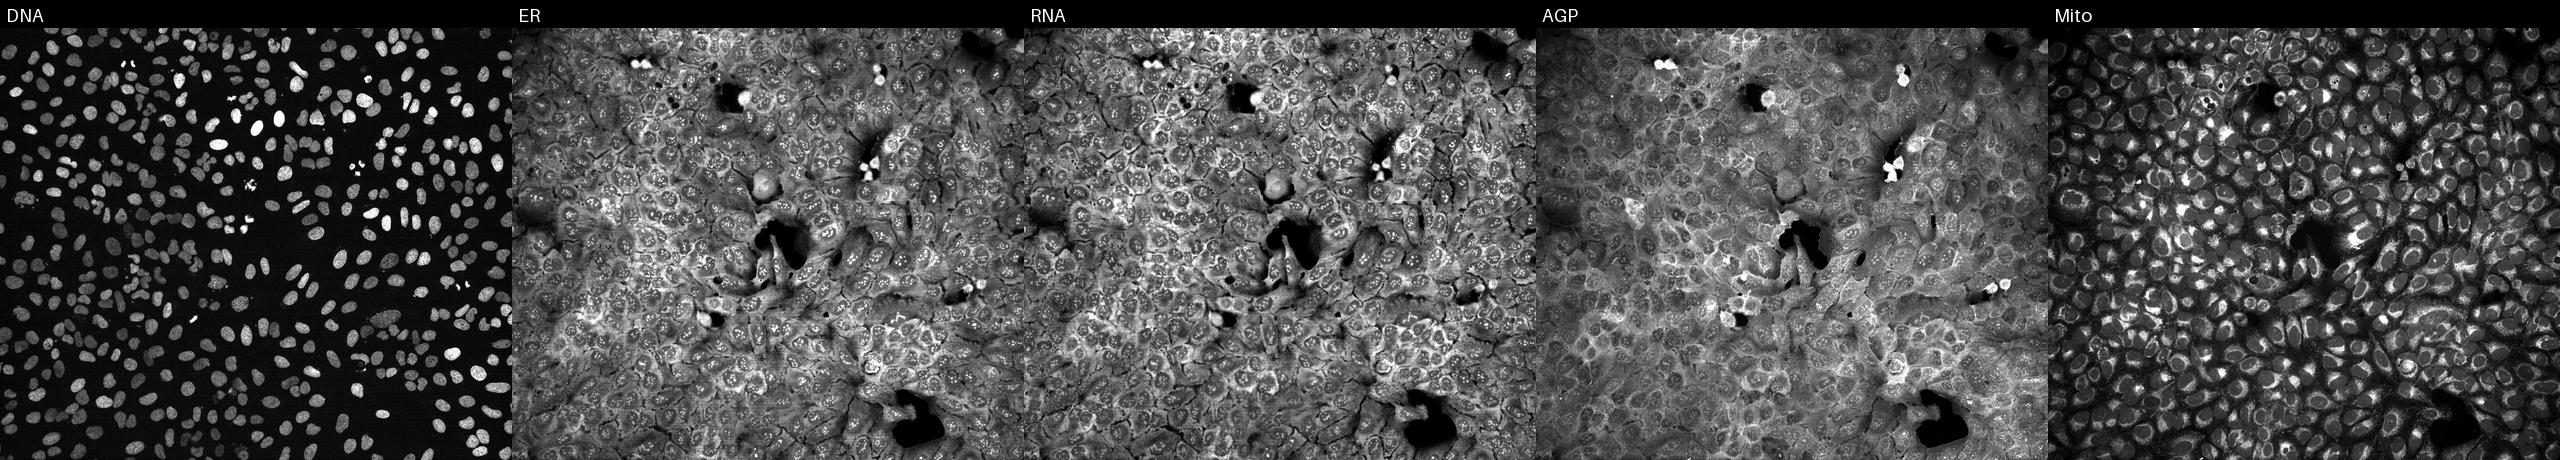
High-content fluorescence microscopy (Cell Painting). Cell line: U2OS. Perturbation: CRISPR-edited to disrupt GLT8D1 (JUMP id JCP2022_802739). From left to right: DNA, ER, RNA, AGP, and Mito.